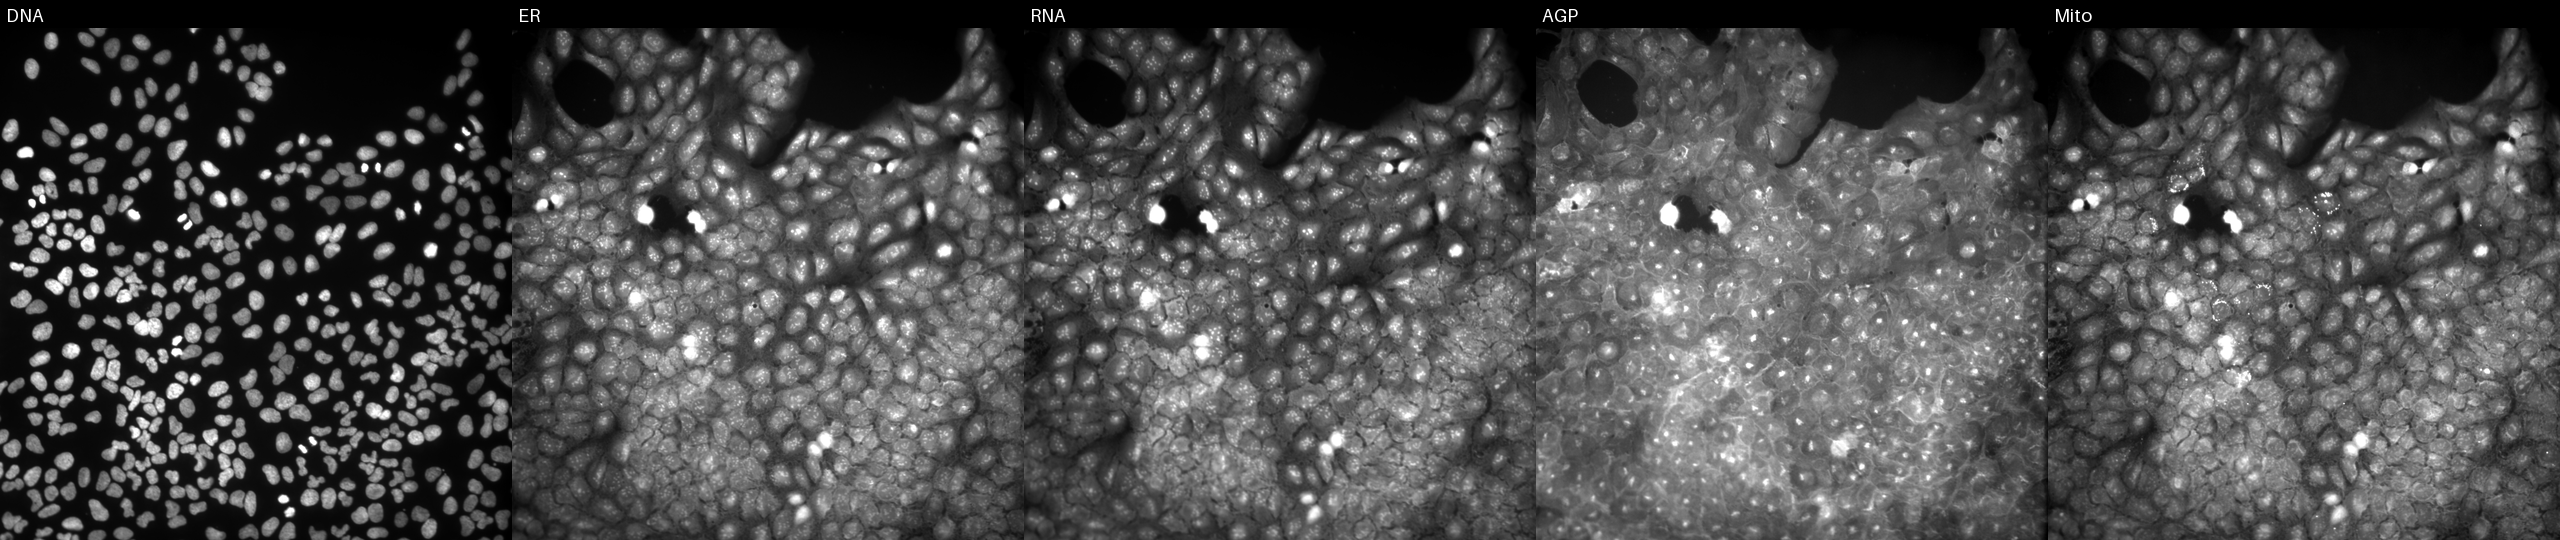
High-content fluorescence microscopy (Cell Painting). Cell line: U2OS. Perturbation: exposed to a small-molecule compound (InChIKey KWUOGBMWEZLWHF-UHFFFAOYSA-N) (JUMP id JCP2022_047498). From left to right: DNA (nuclei); ER (endoplasmic reticulum); RNA (nucleoli and cytoplasmic RNA); AGP (actin cytoskeleton, Golgi, and plasma membrane); Mito (mitochondria). Source 9, plate GR00003382, well AC15.